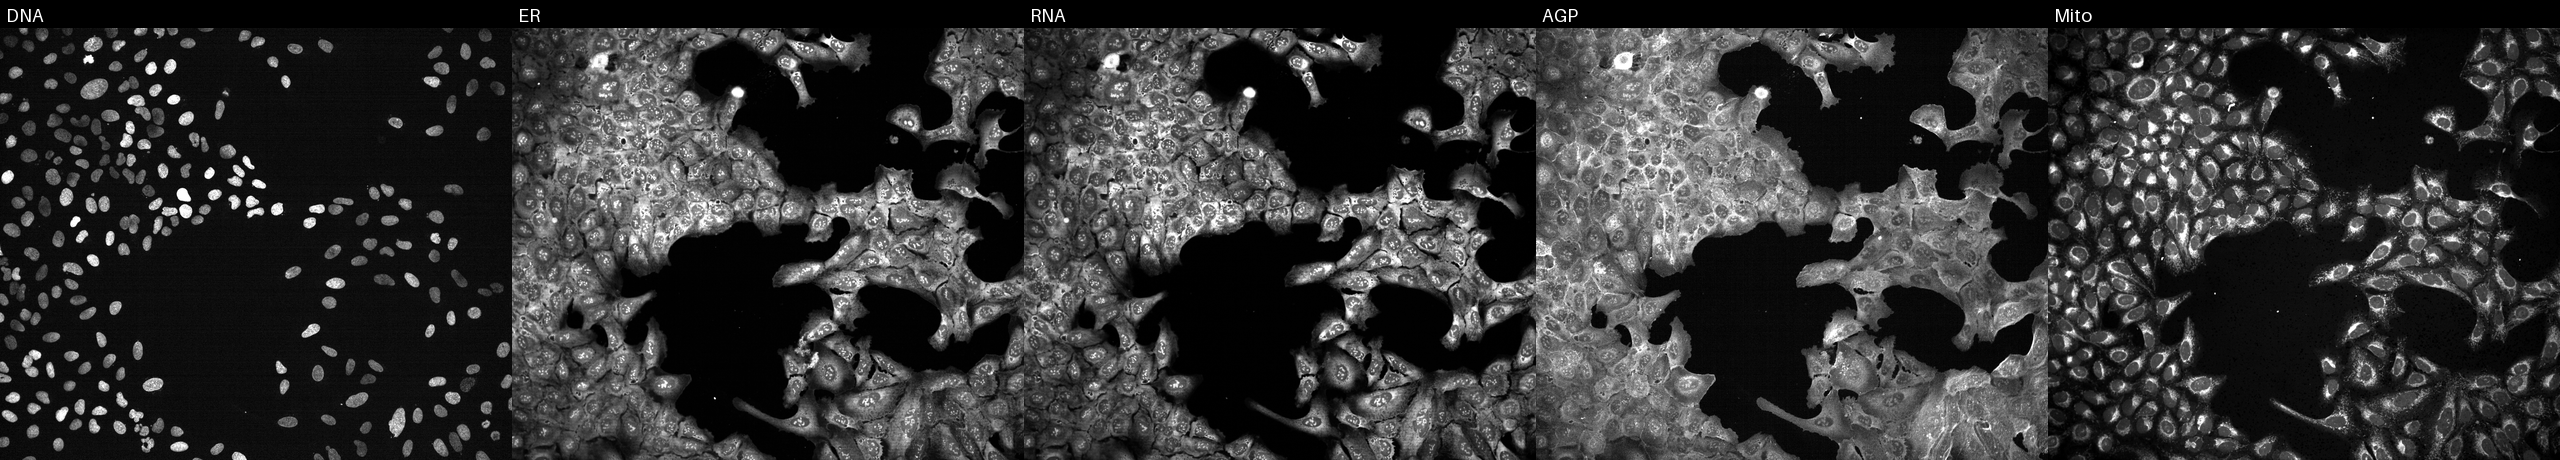
This image strip shows the five Cell Painting channels for a single field of U2OS cells following CRISPR knockout of HMGCS1. The five panels, left to right, show DNA (nuclei); ER (endoplasmic reticulum); RNA (nucleoli and cytoplasmic RNA); AGP (actin cytoskeleton, Golgi, and plasma membrane); Mito (mitochondria). Source 13, plate CP-CC9-R3-01, well B20.